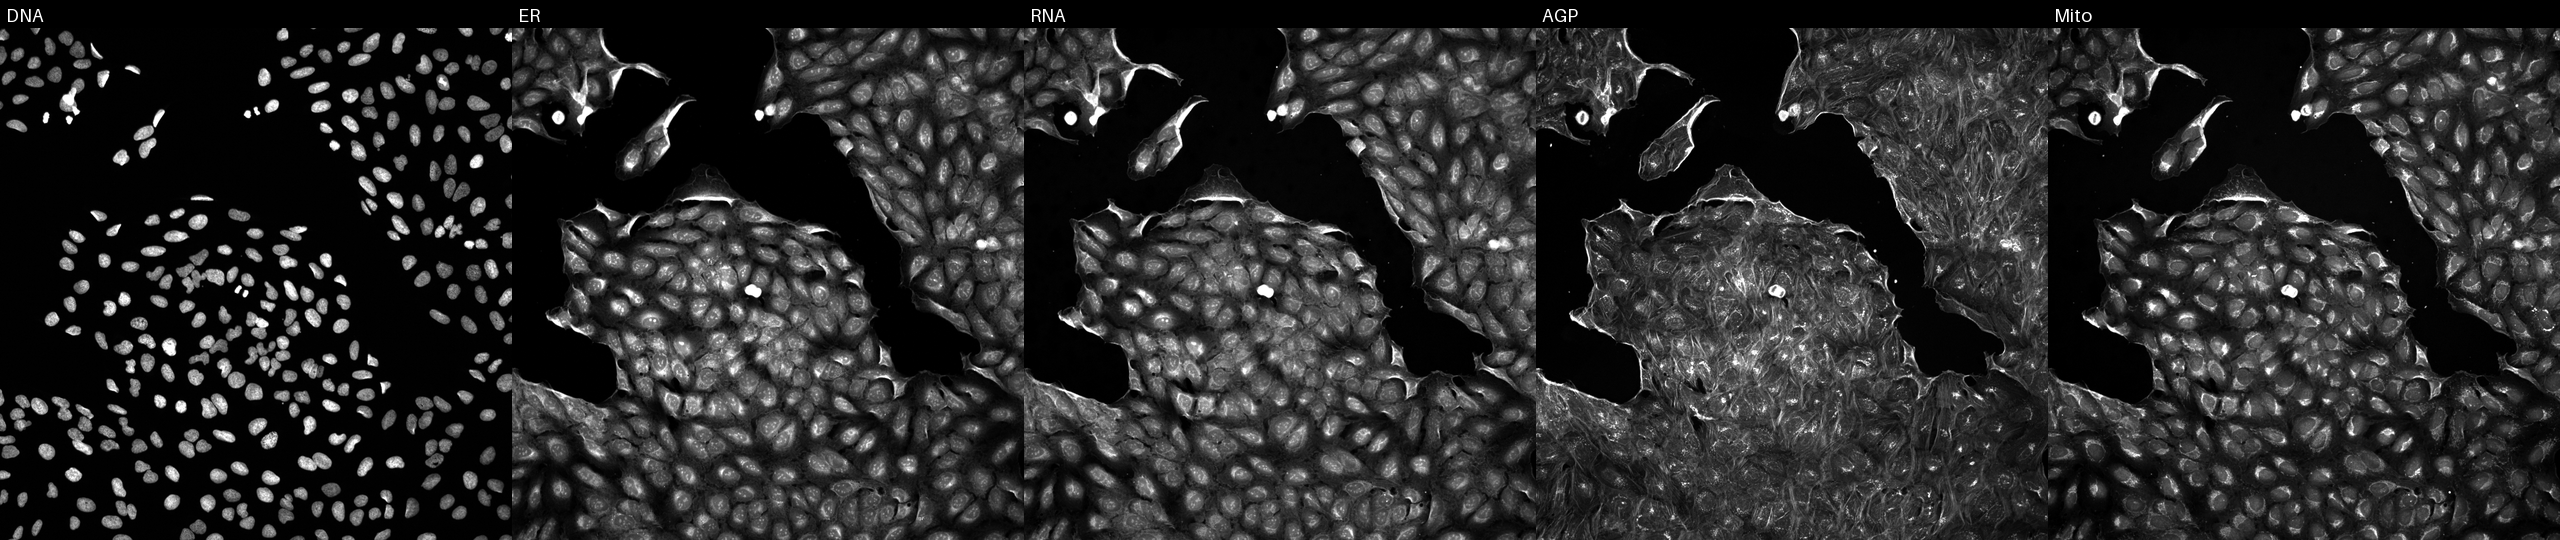
JUMP Cell Painting — COMPOUND plate. U2OS cells exposed to a small-molecule compound (InChIKey GXQOLWBQPXSAPH-UHFFFAOYSA-N). From left to right: DNA (nuclei); ER (endoplasmic reticulum); RNA (nucleoli and cytoplasmic RNA); AGP (actin cytoskeleton, Golgi, and plasma membrane); Mito (mitochondria). Source 5, plate APTJUM105, well M04.